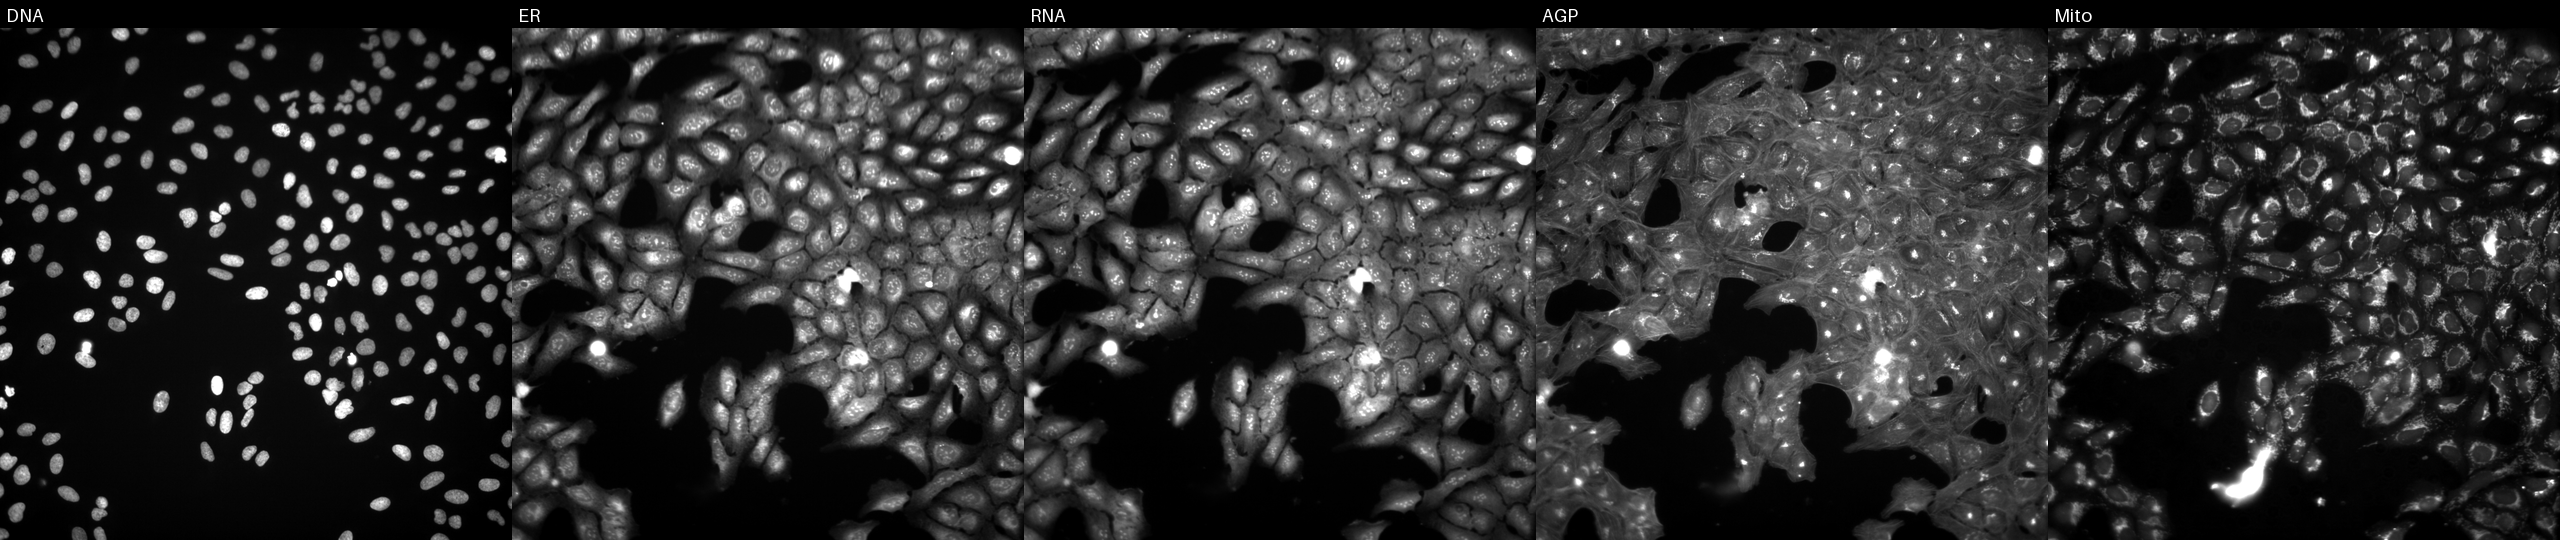
High-content fluorescence microscopy (Cell Painting). Cell line: U2OS. Perturbation: treated with a small-molecule compound (InChIKey RNSLRQNDXRSASX-UHFFFAOYSA-N) [SMILES: Cc1nn(C)c2[nH]c(=NNC(=O)N=c3cc(Cl)[nH]c(Cl)c3)cc(C(C)C)c12]. From left to right: Hoechst 33342, concanavalin A, SYTO 14, phalloidin and WGA, MitoTracker.